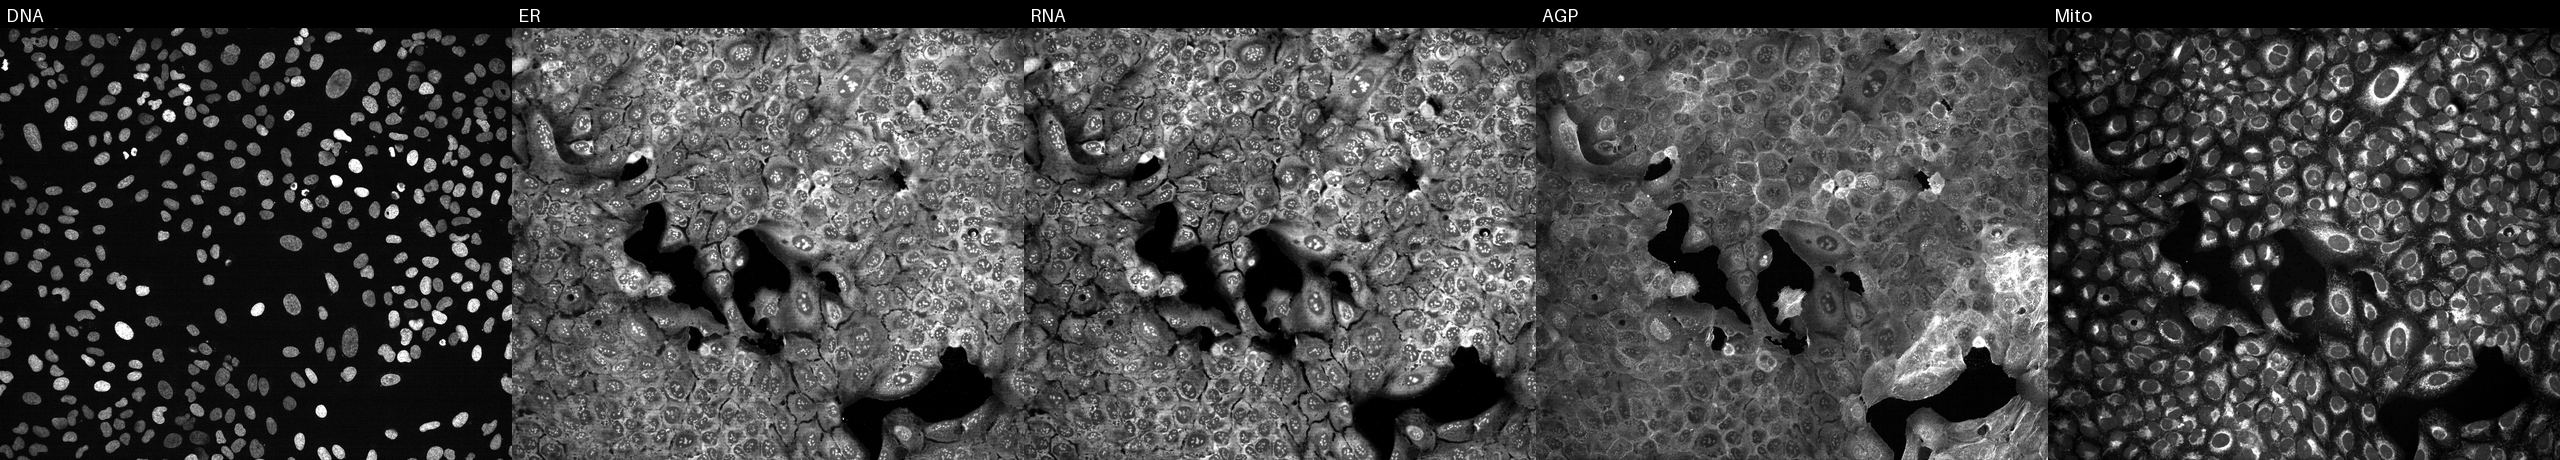
Panels show, left to right, DNA (nuclei); ER (endoplasmic reticulum); RNA (nucleoli and cytoplasmic RNA); AGP (actin cytoskeleton, Golgi, and plasma membrane); Mito (mitochondria). U2OS osteosarcoma cells CRISPR-edited to disrupt TUBB1 (JUMP id JCP2022_807395). Cell Painting assay, JUMP-CP dataset.